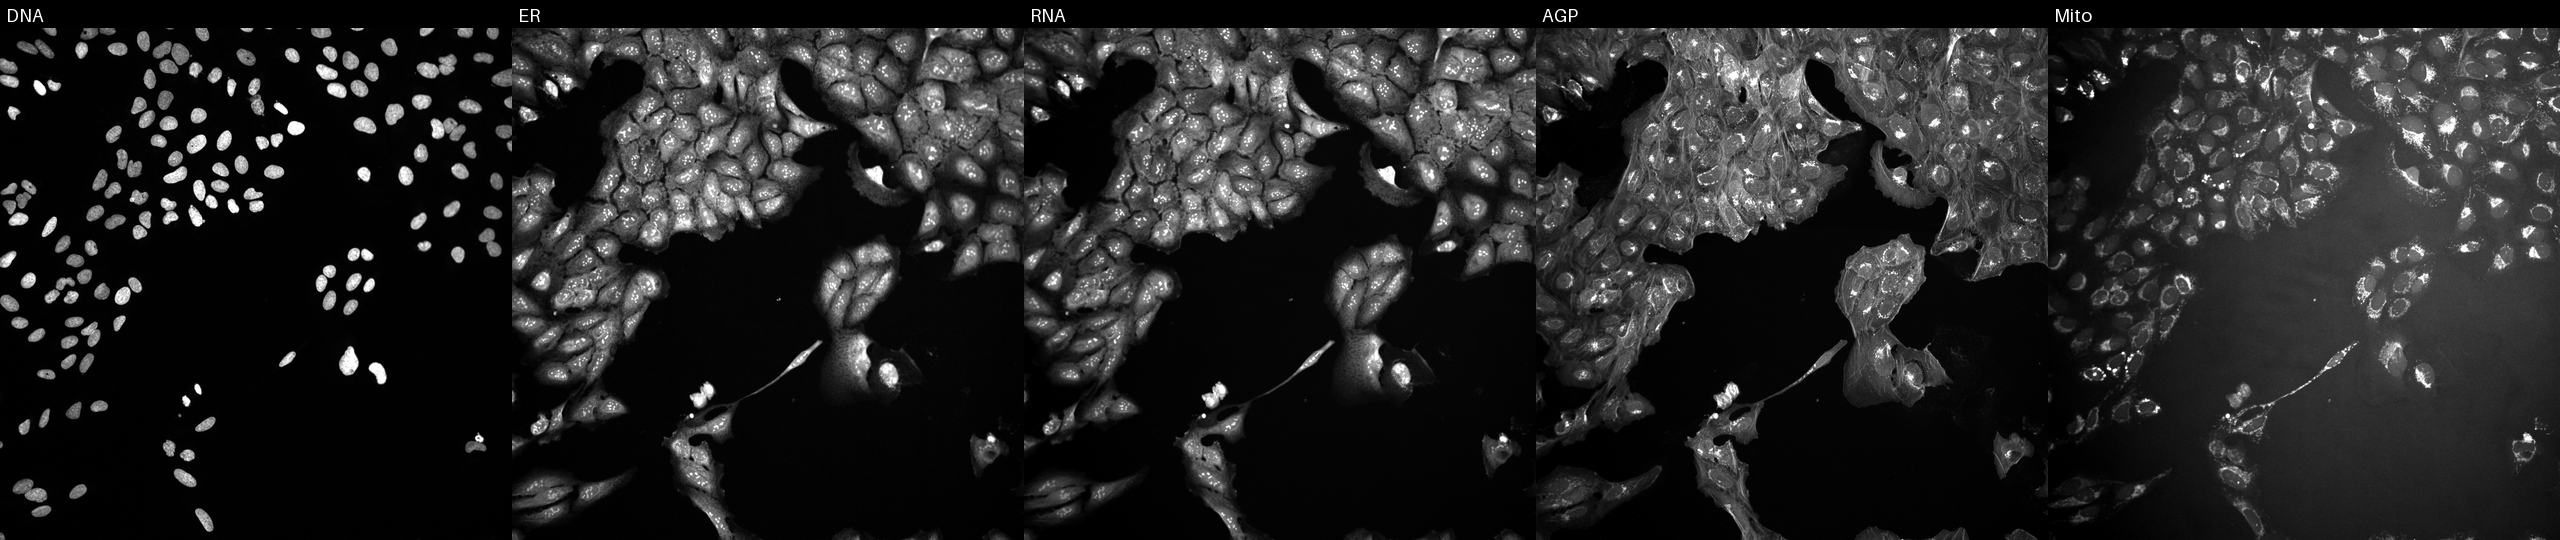
This image strip shows the five Cell Painting channels for a single field of U2OS cells treated with a small-molecule compound (InChIKey KVASCRAFJNPOIT-UHFFFAOYSA-N) (JUMP id JCP2022_047195). Channels (left→right): DNA, ER, RNA, AGP, and Mito.